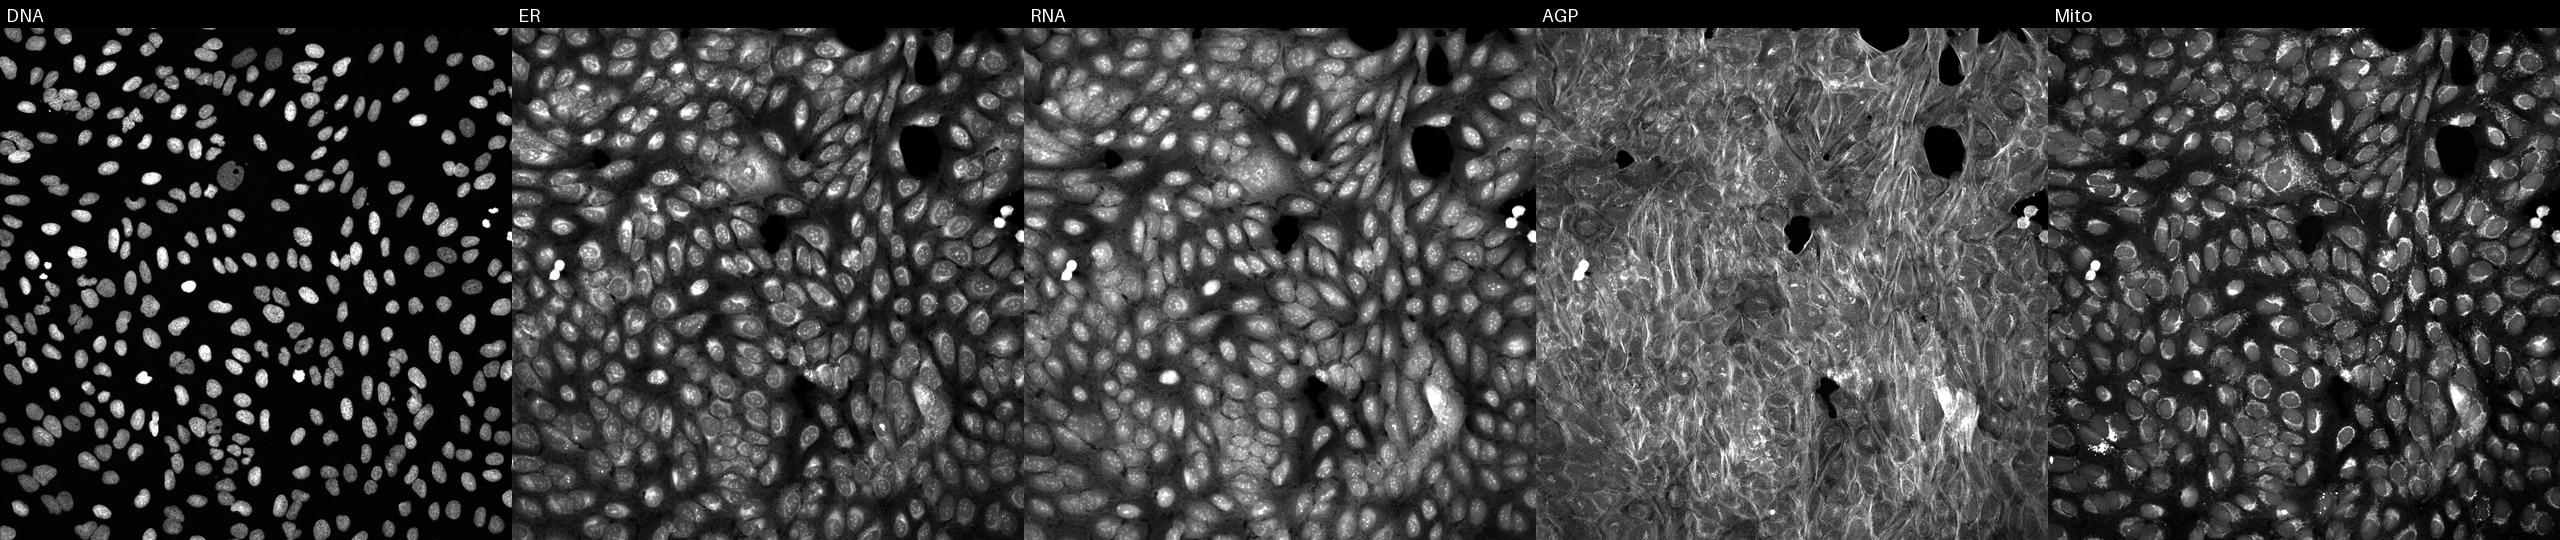
Five-channel Cell Painting image of U2OS cells perturbed with a small-molecule compound (InChIKey HGVDHZBSSITLCT-UHFFFAOYSA-N) [SMILES: CN1CCc2nc(C(=O)NC3CC(C(=O)N(C)C)CCC3NC(=O)C(=O)N=c3ccc(Cl)c[nH]3)sc2C1]. From left to right: DNA, ER, RNA, AGP, and Mito.